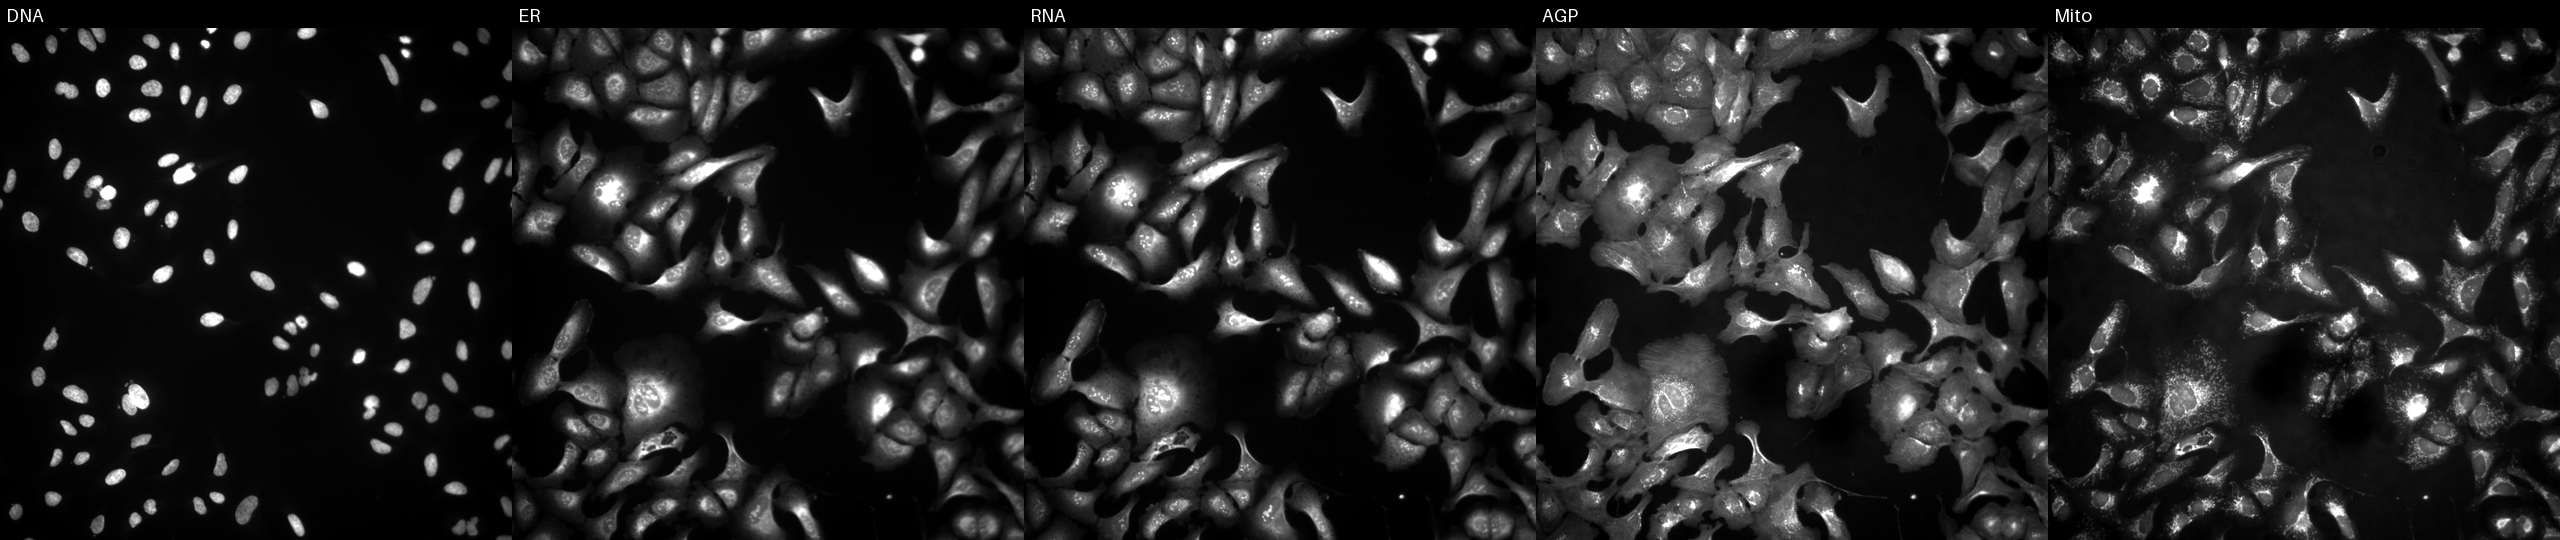
U2OS cells, Cell Painting assay, transduced with an ORF construct for IFT122 (JUMP id JCP2022_908022). The five panels, left to right, show Hoechst 33342, concanavalin A, SYTO 14, phalloidin and WGA, MitoTracker. Each panel is percentile-stretched 16-bit fluorescence. Source 4, plate BR00124790, well K23.